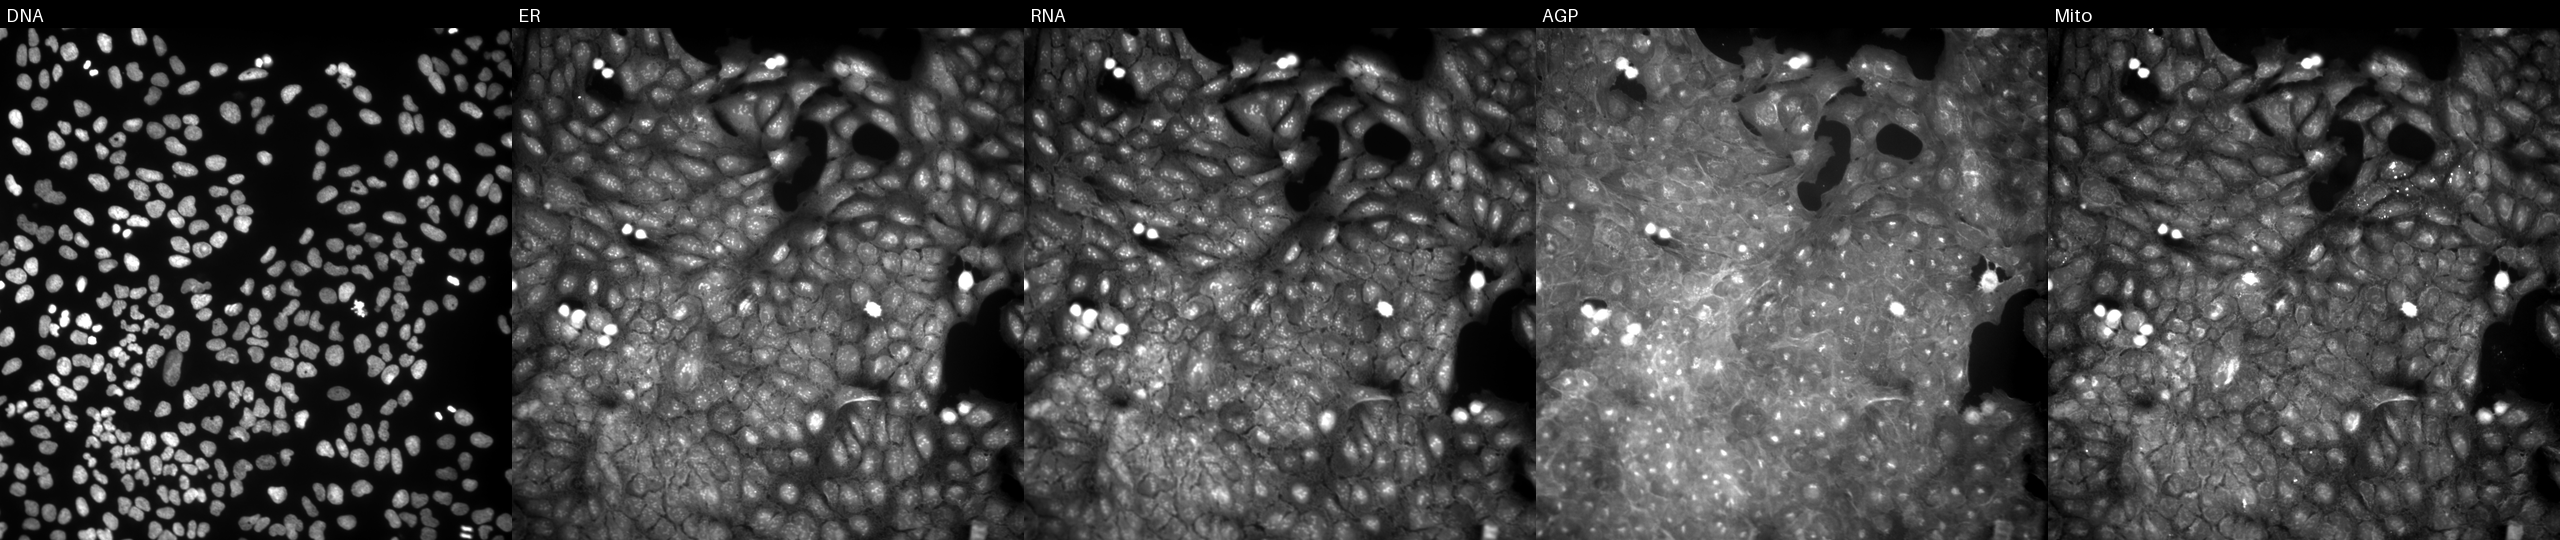
High-content fluorescence microscopy (Cell Painting). Cell line: U2OS. Perturbation: perturbed with a small-molecule compound. From left to right: Hoechst 33342, concanavalin A, SYTO 14, phalloidin and WGA, MitoTracker.